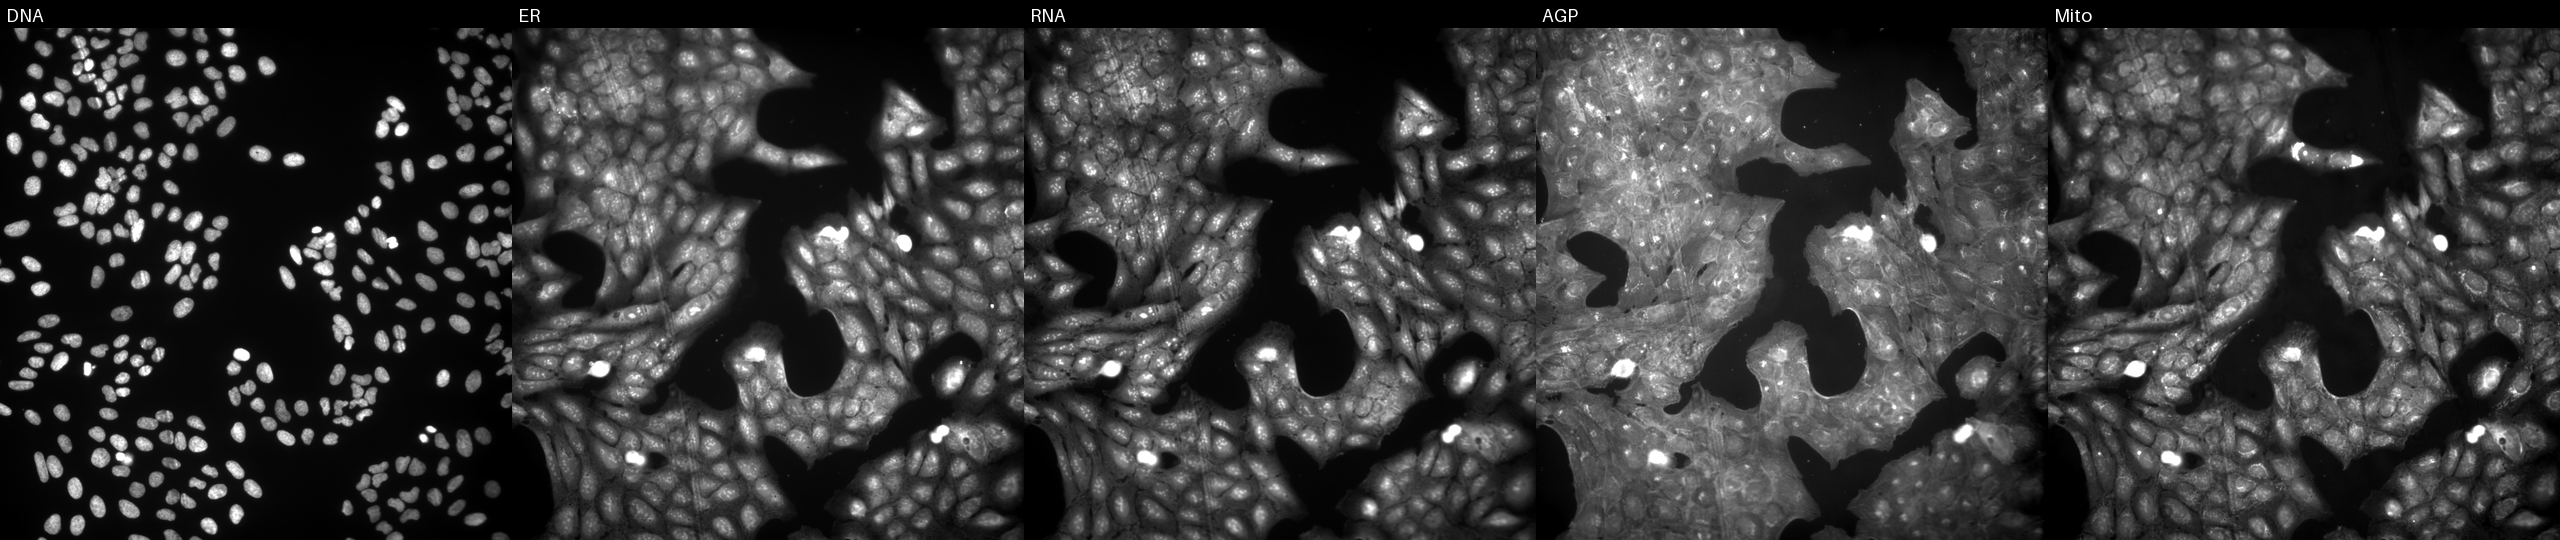
Five-channel Cell Painting image of U2OS cells treated with a small-molecule compound (JUMP id JCP2022_020763). The five panels, left to right, show DNA, ER, RNA, AGP, and Mito.